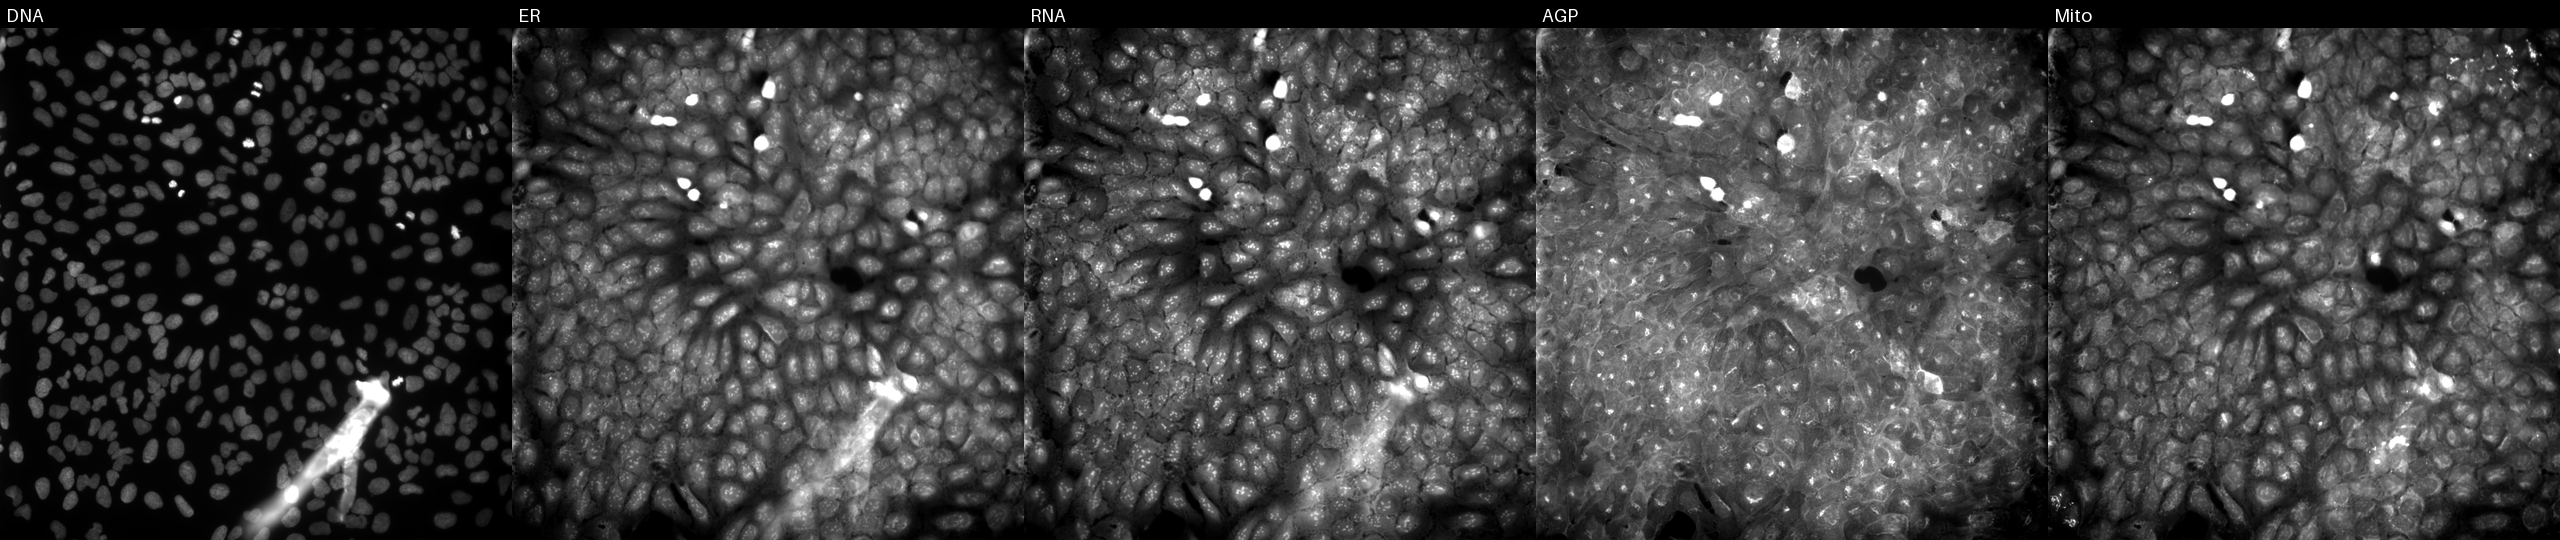
High-content fluorescence microscopy (Cell Painting). Cell line: U2OS. Perturbation: perturbed with a small-molecule compound (InChIKey YSXLJBBJOHXUBE-UHFFFAOYSA-N) [SMILES: COc1ccc(-c2noc(CCc3ccccc3)n2)cc1]. Panels show, left to right, Hoechst 33342, concanavalin A, SYTO 14, phalloidin and WGA, MitoTracker. Source 9, plate GR00003381, well Q14.